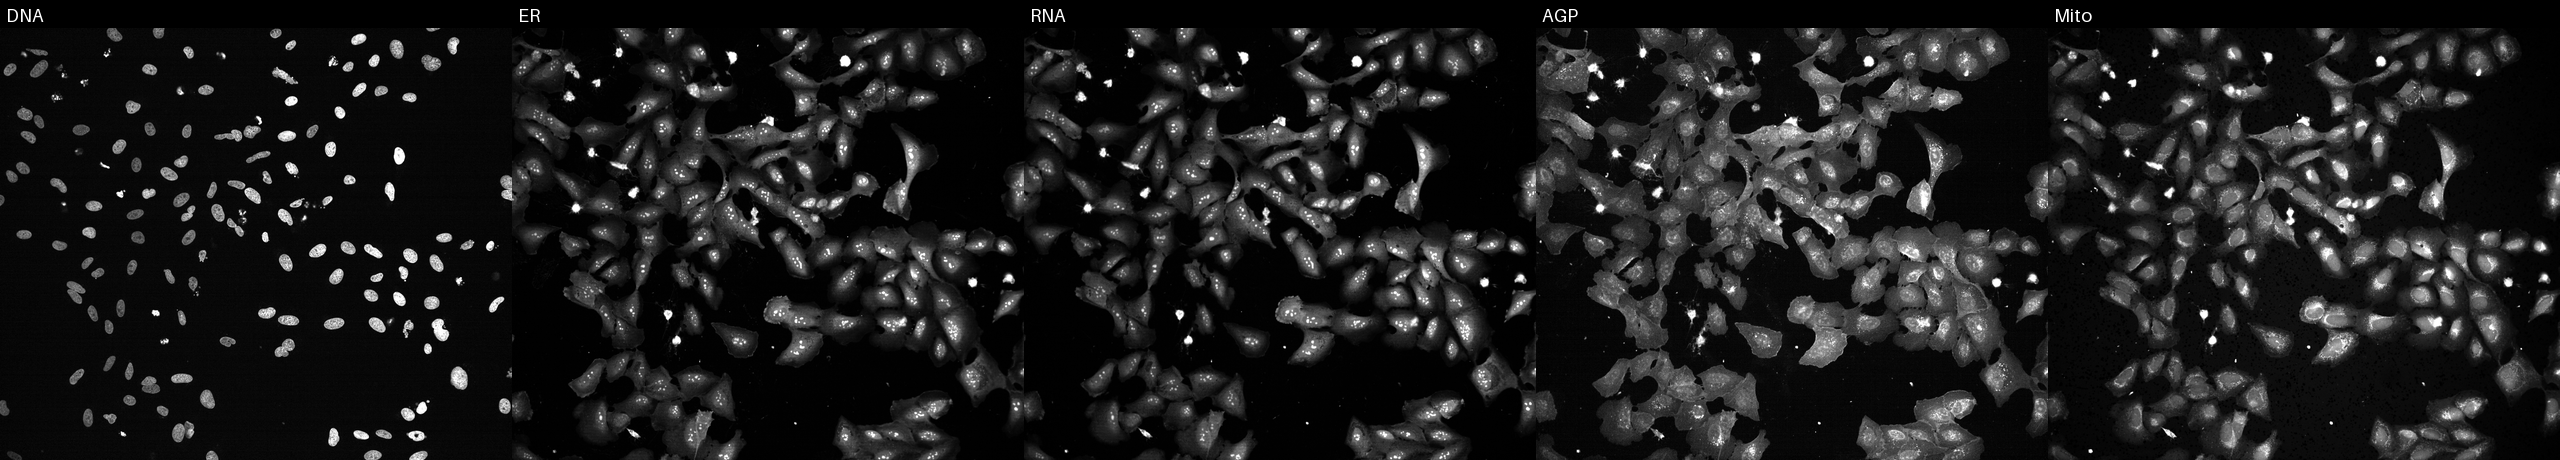
Panels show, left to right, DNA, ER, RNA, AGP, and Mito. U2OS osteosarcoma cells exposed to the positive-control compound TC-S-7004. Cell Painting assay, JUMP-CP dataset.